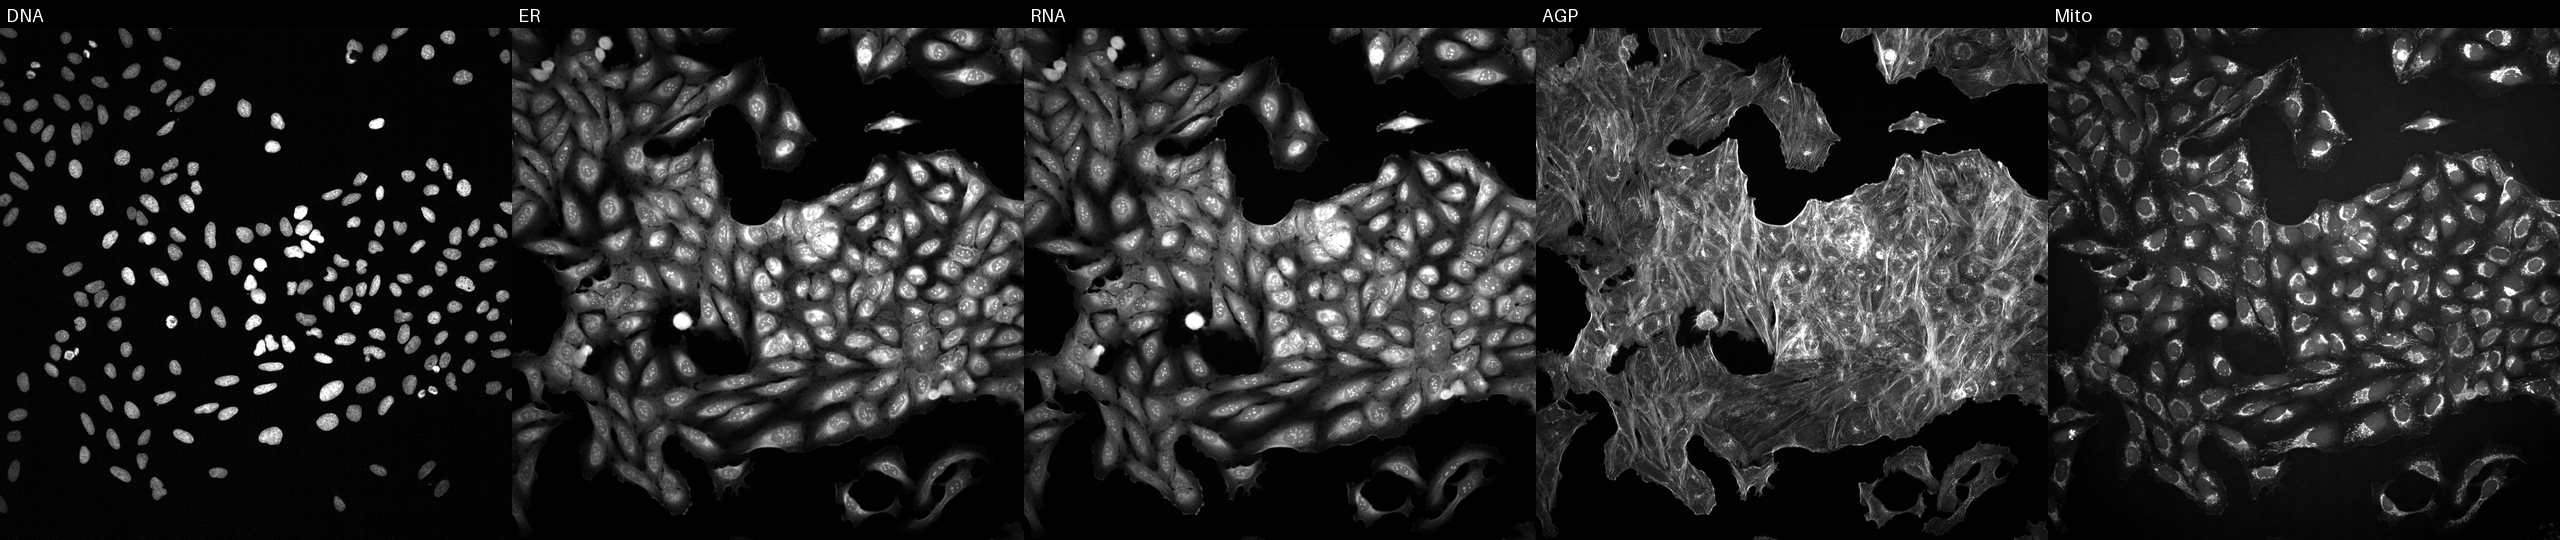
U2OS cells, Cell Painting assay, treated with a small-molecule compound (InChIKey AIIVPXSXURSEBX-UHFFFAOYSA-N). Panels show, left to right, DNA (nuclei); ER (endoplasmic reticulum); RNA (nucleoli and cytoplasmic RNA); AGP (actin cytoskeleton, Golgi, and plasma membrane); Mito (mitochondria). Each panel is percentile-stretched 16-bit fluorescence.